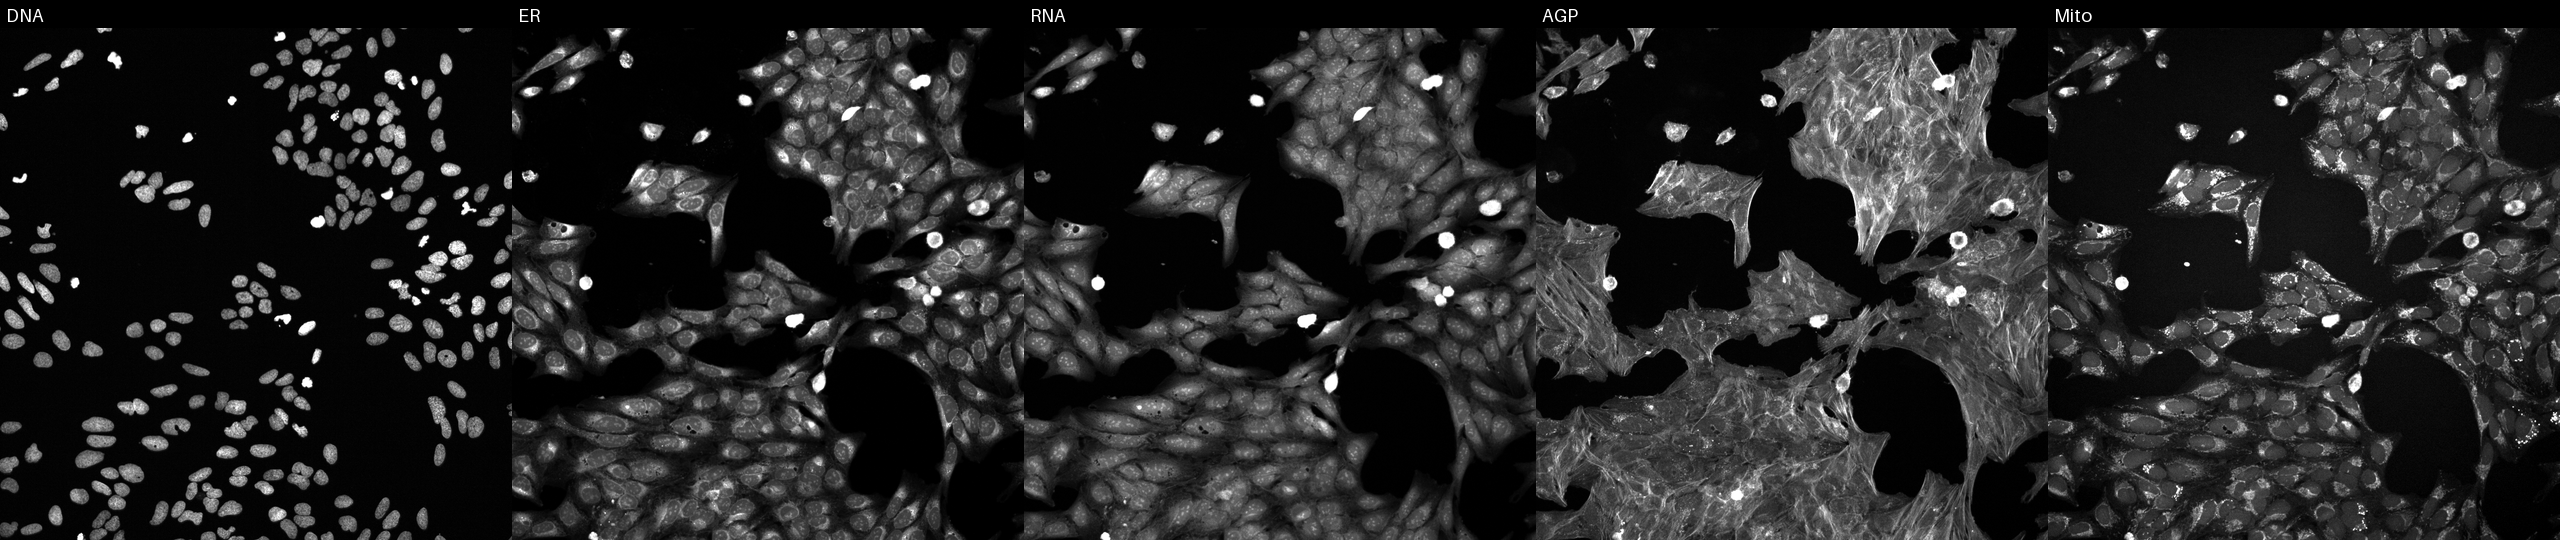
High-content fluorescence microscopy (Cell Painting). Cell line: U2OS. Perturbation: perturbed with a small-molecule compound [SMILES: C[S+]([O-])c1ccc(-c2nc(-c3ccc(F)cc3)c(-c3ccncc3)[nH]2)cc1]. From left to right: DNA, ER, RNA, AGP, and Mito. Source 6, plate 110000293093, well K17.